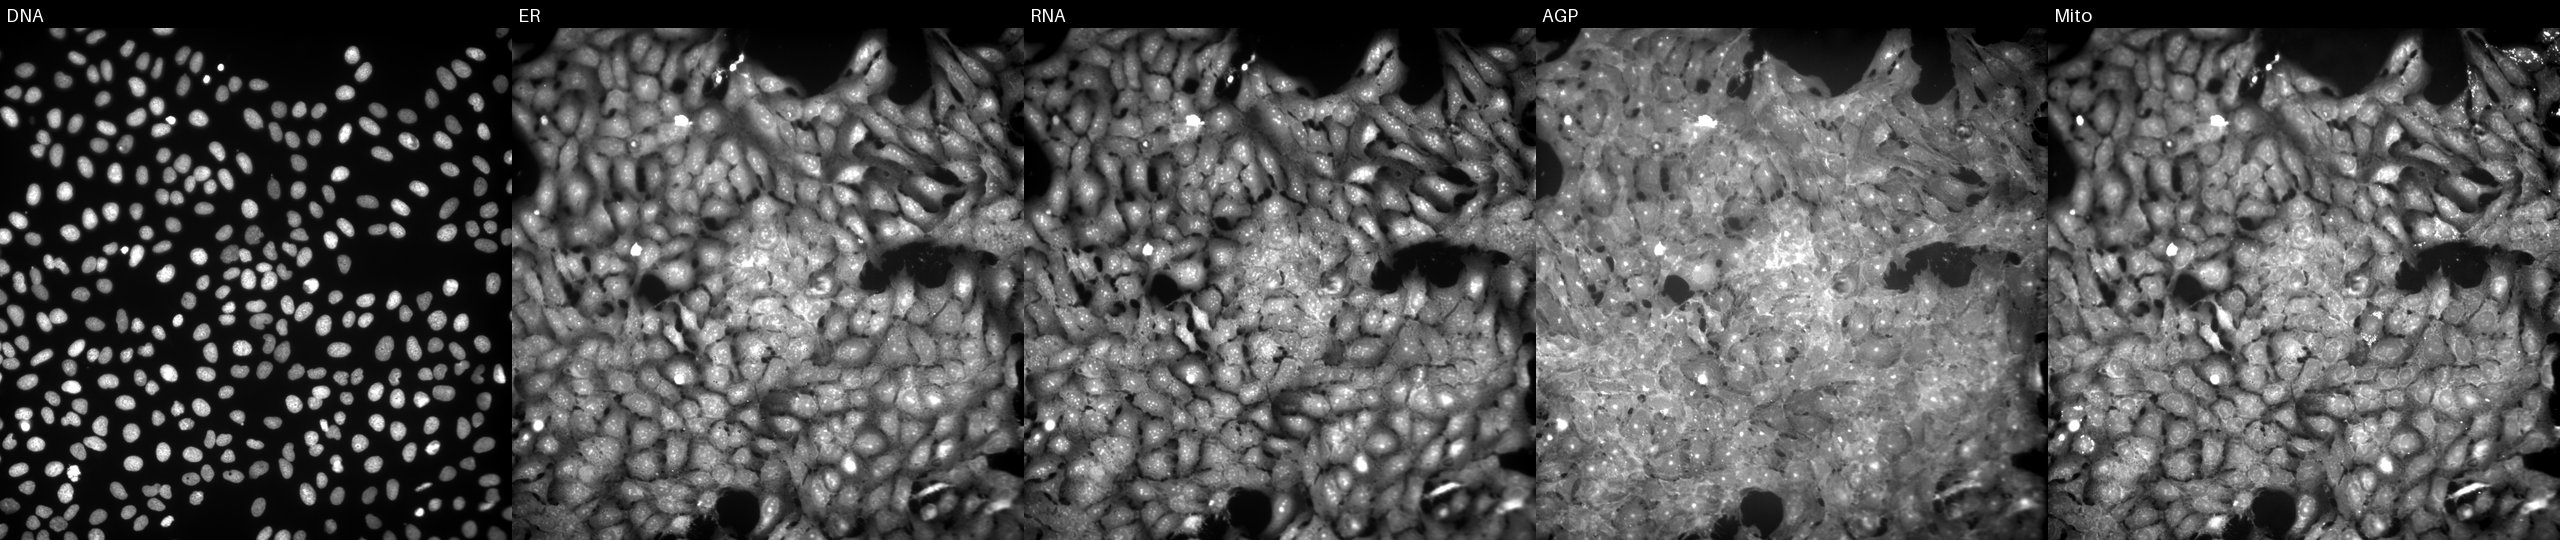
The five panels, left to right, show Hoechst 33342, concanavalin A, SYTO 14, phalloidin and WGA, MitoTracker. U2OS osteosarcoma cells exposed to the positive-control compound FK-866. Cell Painting assay, JUMP-CP dataset.